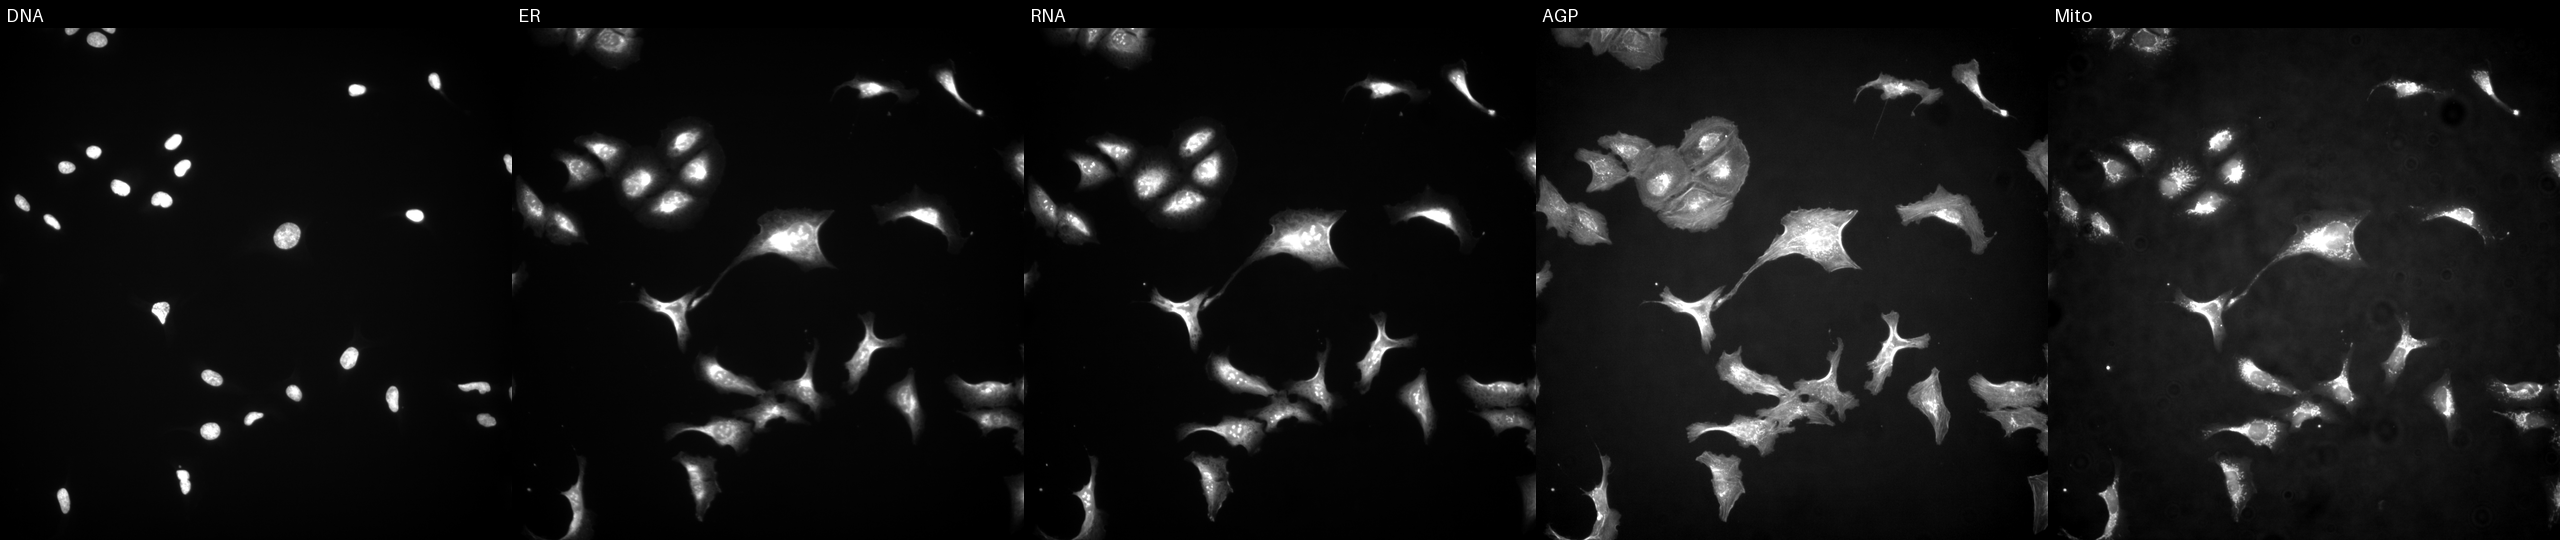
JUMP Cell Painting — ORF plate. U2OS cells overexpressing ABHD4 via ORF transduction (JUMP id JCP2022_903663). From left to right: DNA, ER, RNA, AGP, and Mito.